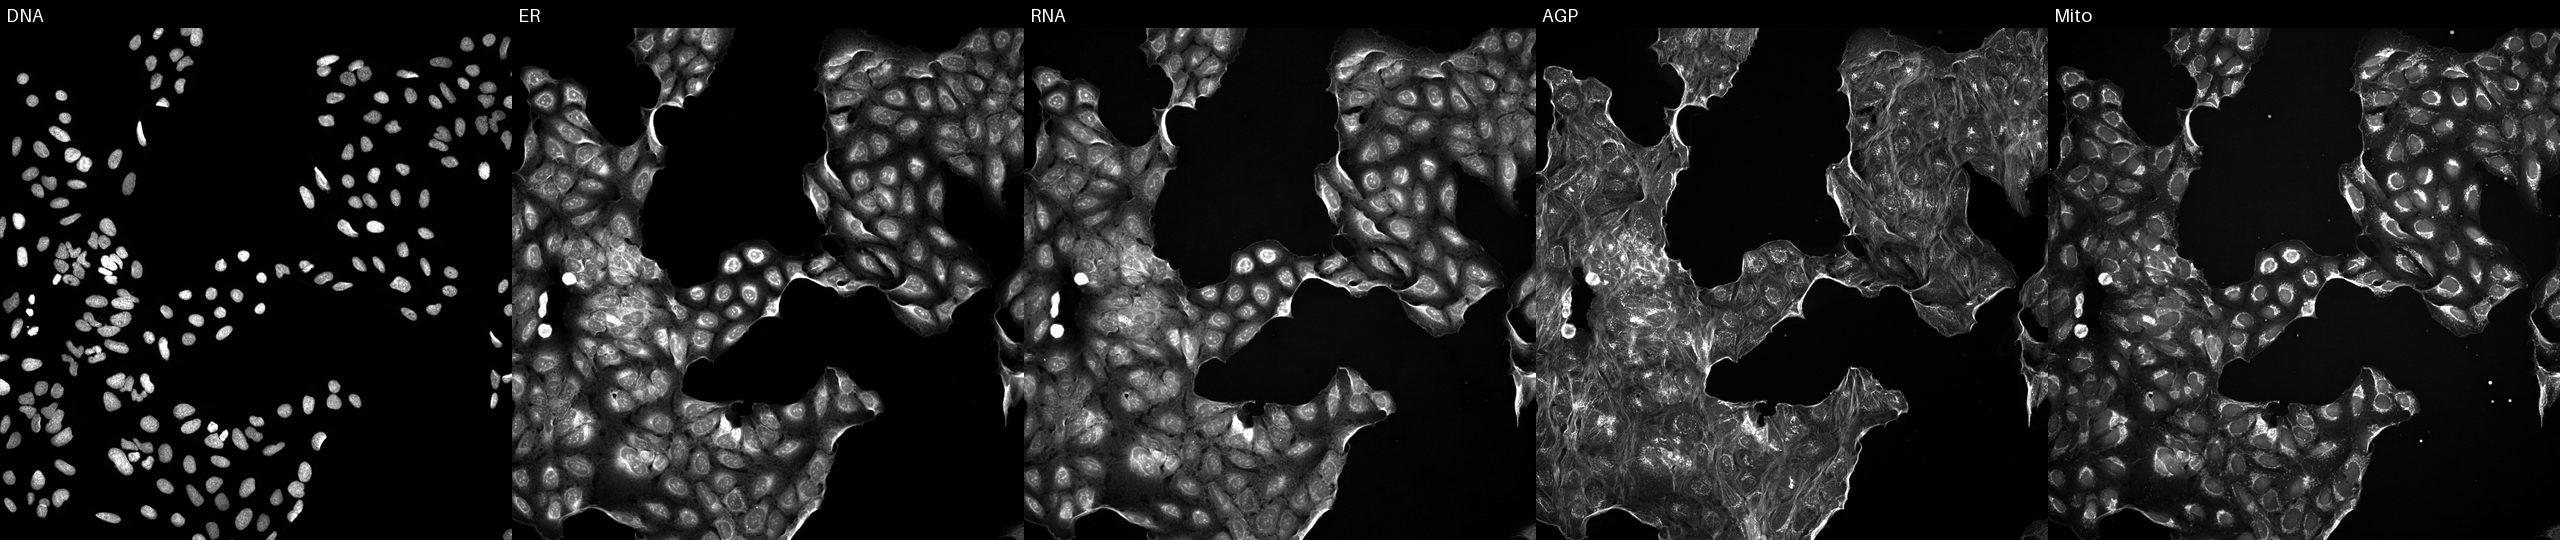
Five-channel Cell Painting image of U2OS cells perturbed with a small-molecule compound (JUMP id JCP2022_015955). Panels show, left to right, Hoechst 33342, concanavalin A, SYTO 14, phalloidin and WGA, MitoTracker.